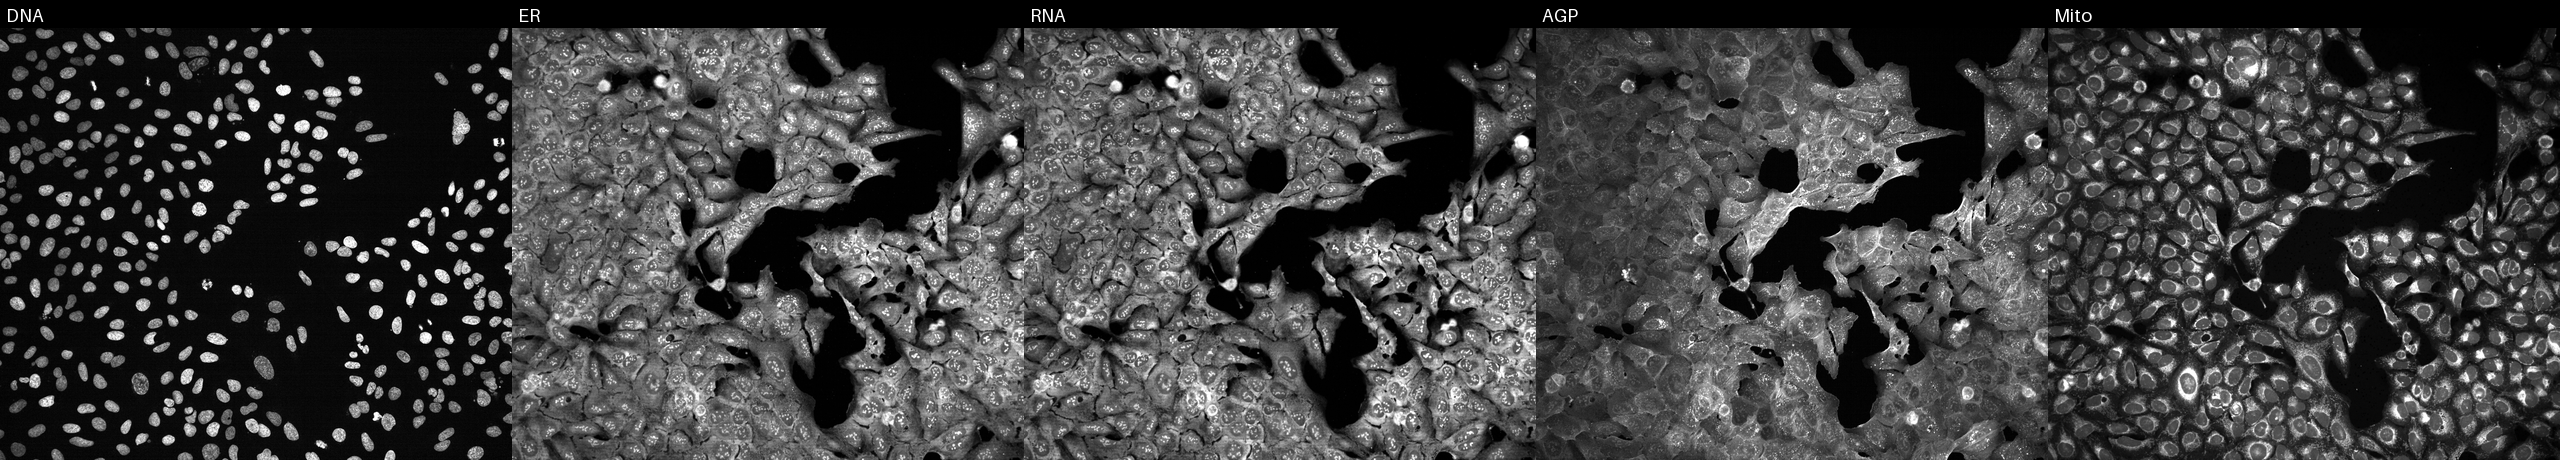
High-content fluorescence microscopy (Cell Painting). Cell line: U2OS. Perturbation: CRISPR-edited to disrupt XPNPEP3 (JUMP id JCP2022_807713). Channels (left→right): DNA, ER, RNA, AGP, and Mito.